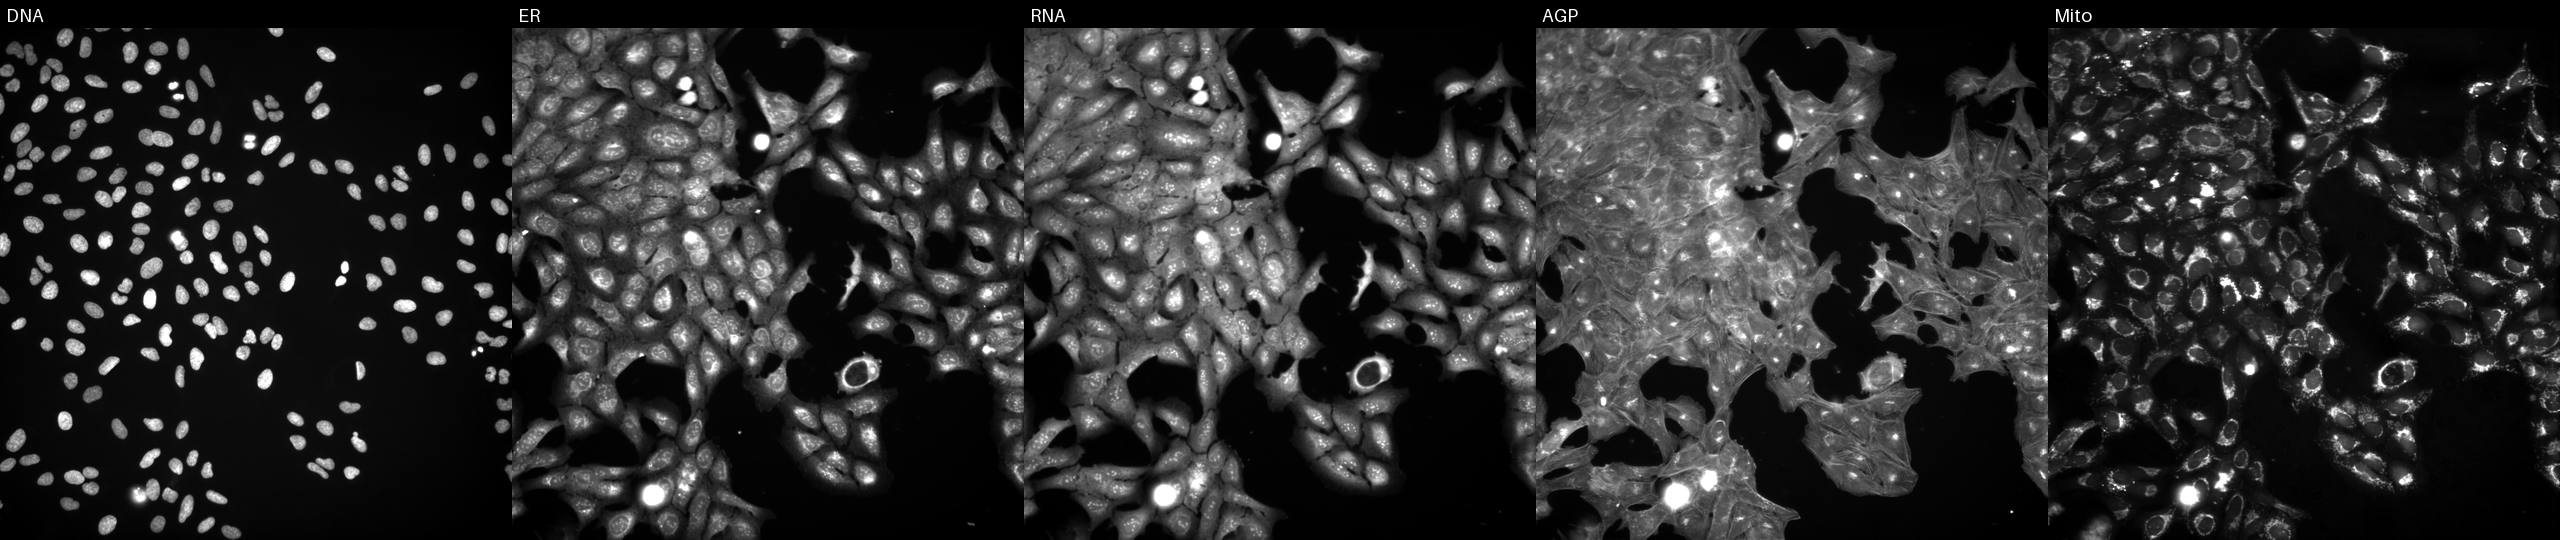
Five-channel Cell Painting image of U2OS cells exposed to a small-molecule compound (JUMP id JCP2022_005529). Channels (left→right): Hoechst 33342, concanavalin A, SYTO 14, phalloidin and WGA, MitoTracker.